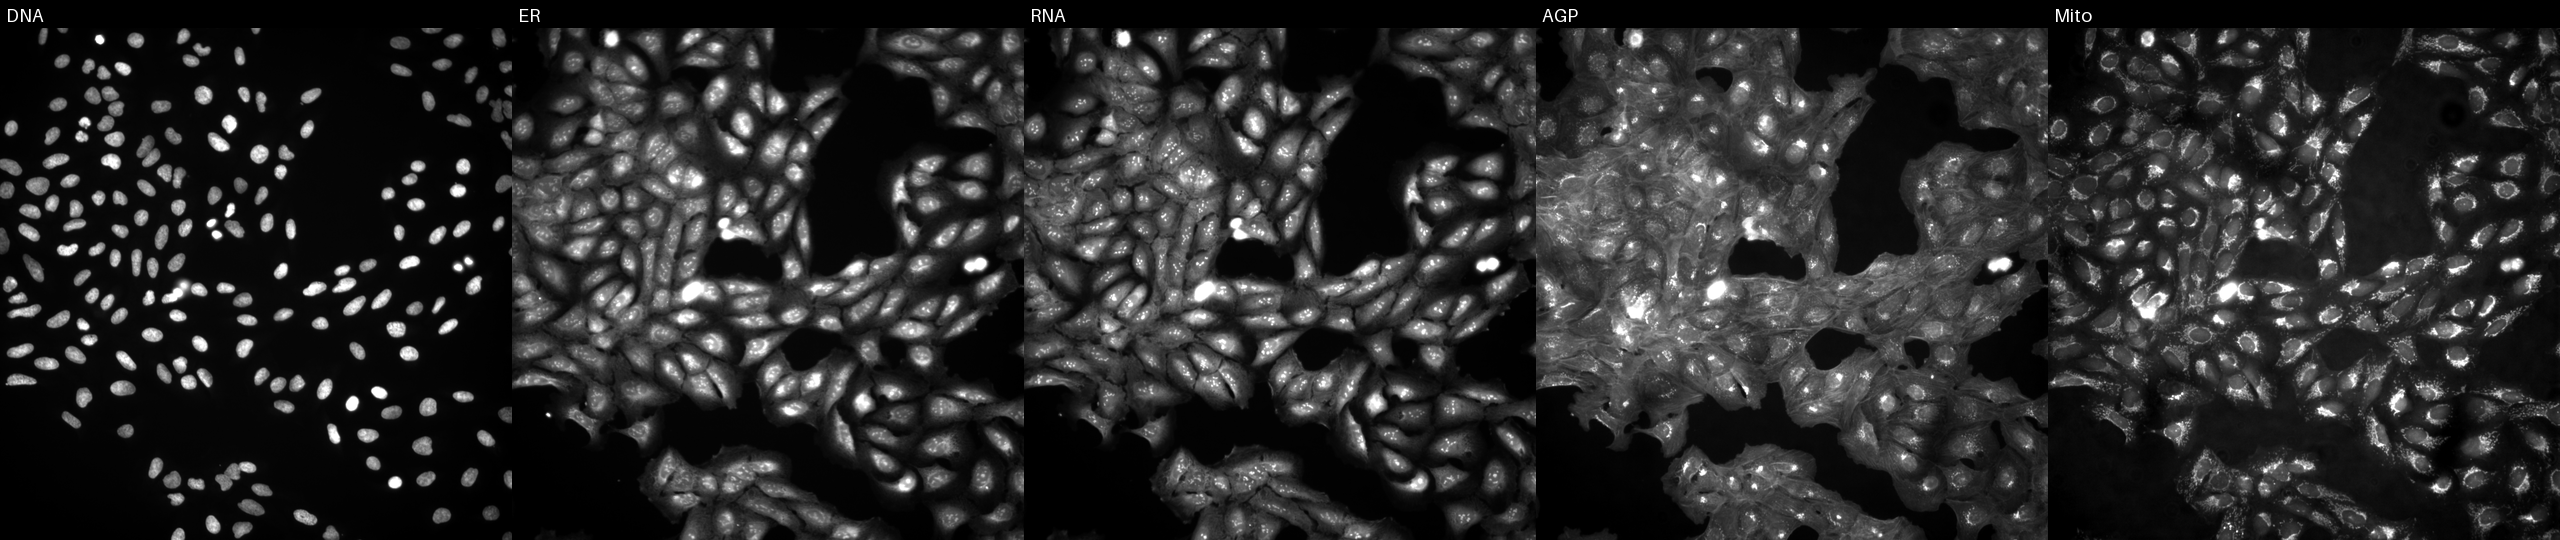
This image strip shows the five Cell Painting channels for a single field of U2OS cells untreated (empty-well control) (JUMP id JCP2022_999999). The five panels, left to right, show Hoechst 33342, concanavalin A, SYTO 14, phalloidin and WGA, MitoTracker.